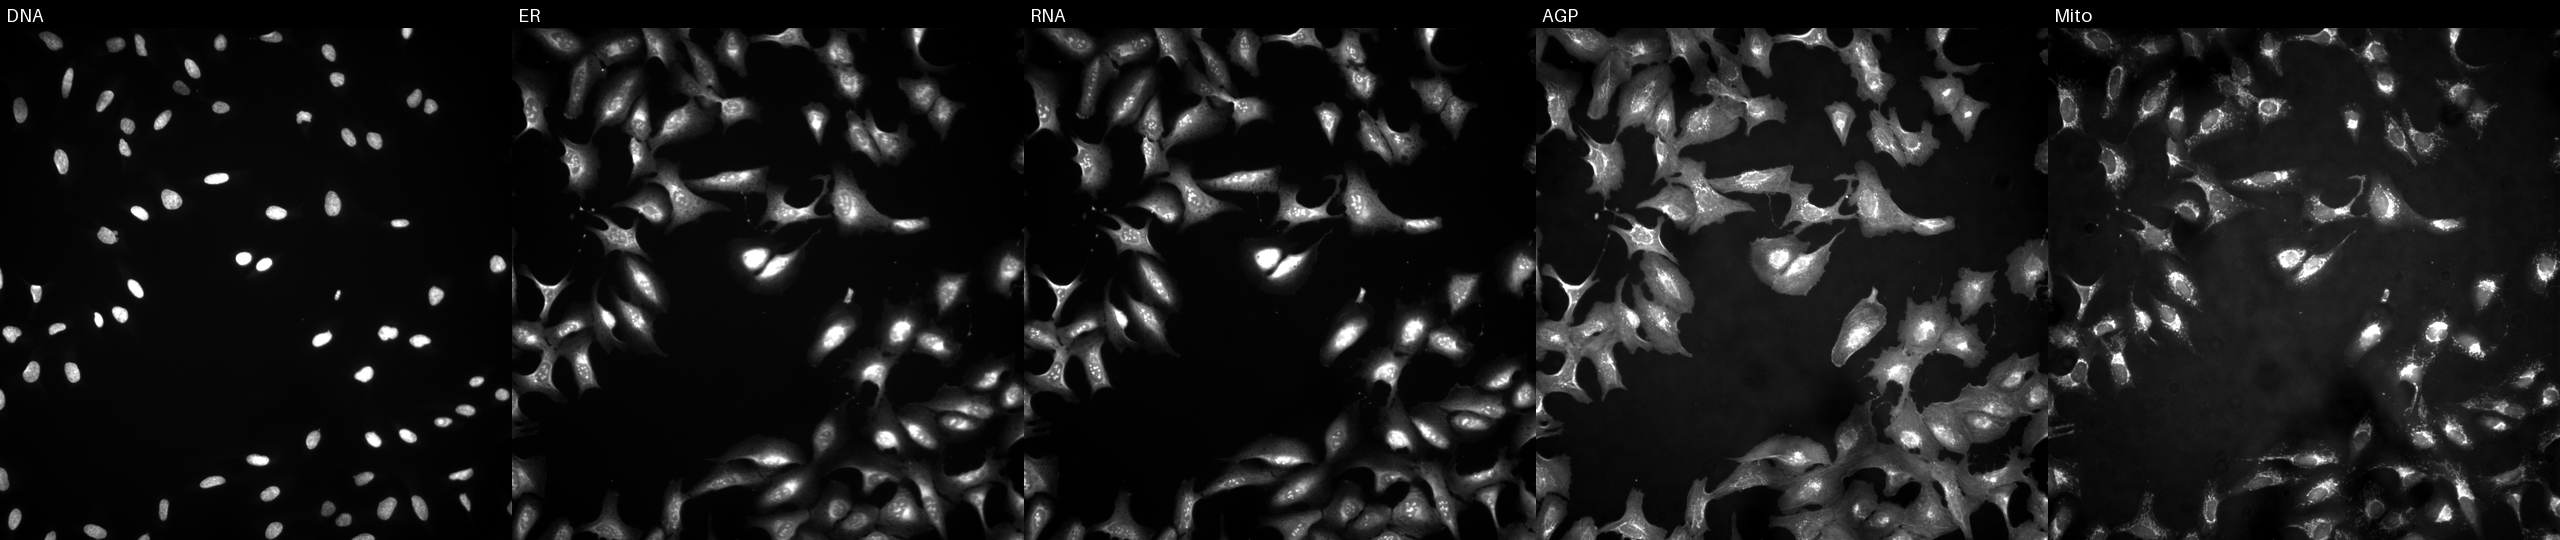
JUMP Cell Painting — ORF plate. U2OS cells with PIP5K1B overexpressed (ORF). Channels (left→right): Hoechst 33342, concanavalin A, SYTO 14, phalloidin and WGA, MitoTracker. Source 4, plate BR00121543, well K16.